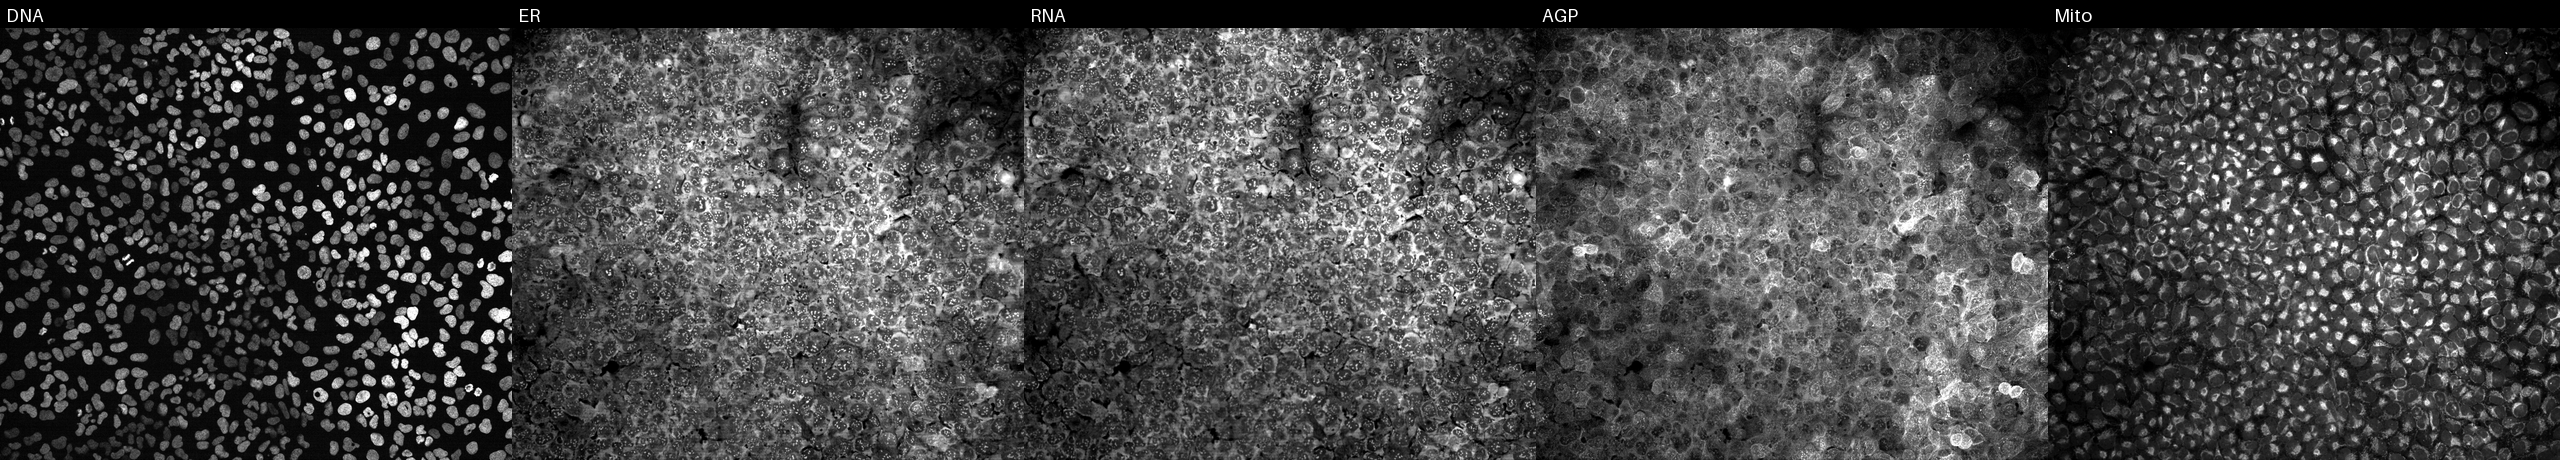
JUMP Cell Painting — CRISPR plate. U2OS cells with no CRISPR guide (negative control). The five panels, left to right, show DNA, ER, RNA, AGP, and Mito. Source 13, plate CP-CC9-R4-04, well N02.